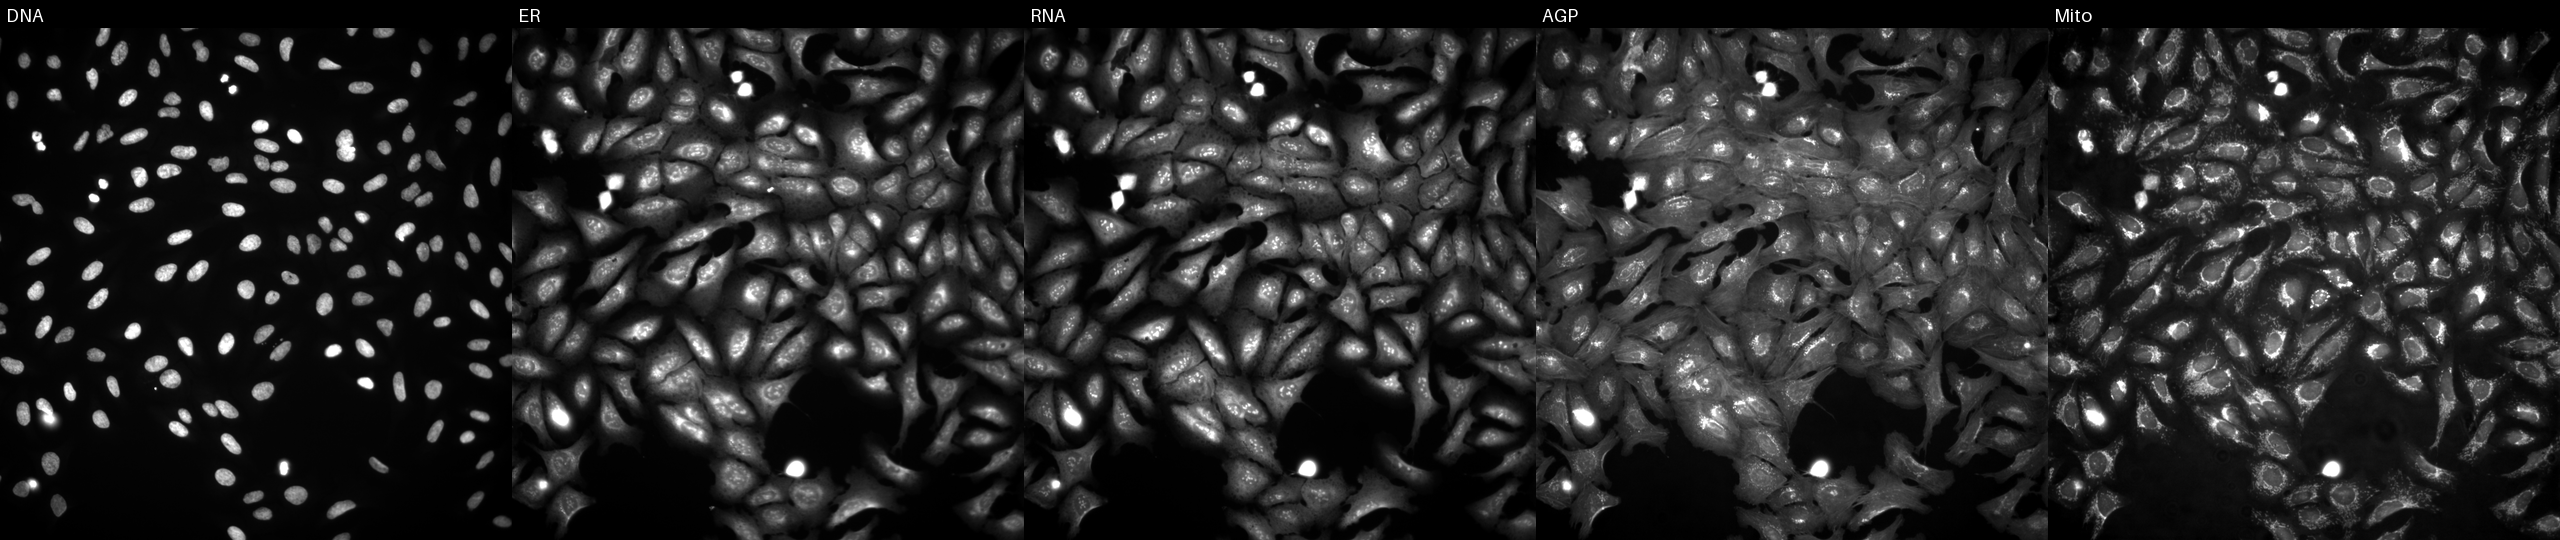
This image strip shows the five Cell Painting channels for a single field of U2OS cells expressing BFP (ORF negative control) (JUMP id JCP2022_915128). Panels show, left to right, DNA (nuclei); ER (endoplasmic reticulum); RNA (nucleoli and cytoplasmic RNA); AGP (actin cytoskeleton, Golgi, and plasma membrane); Mito (mitochondria).